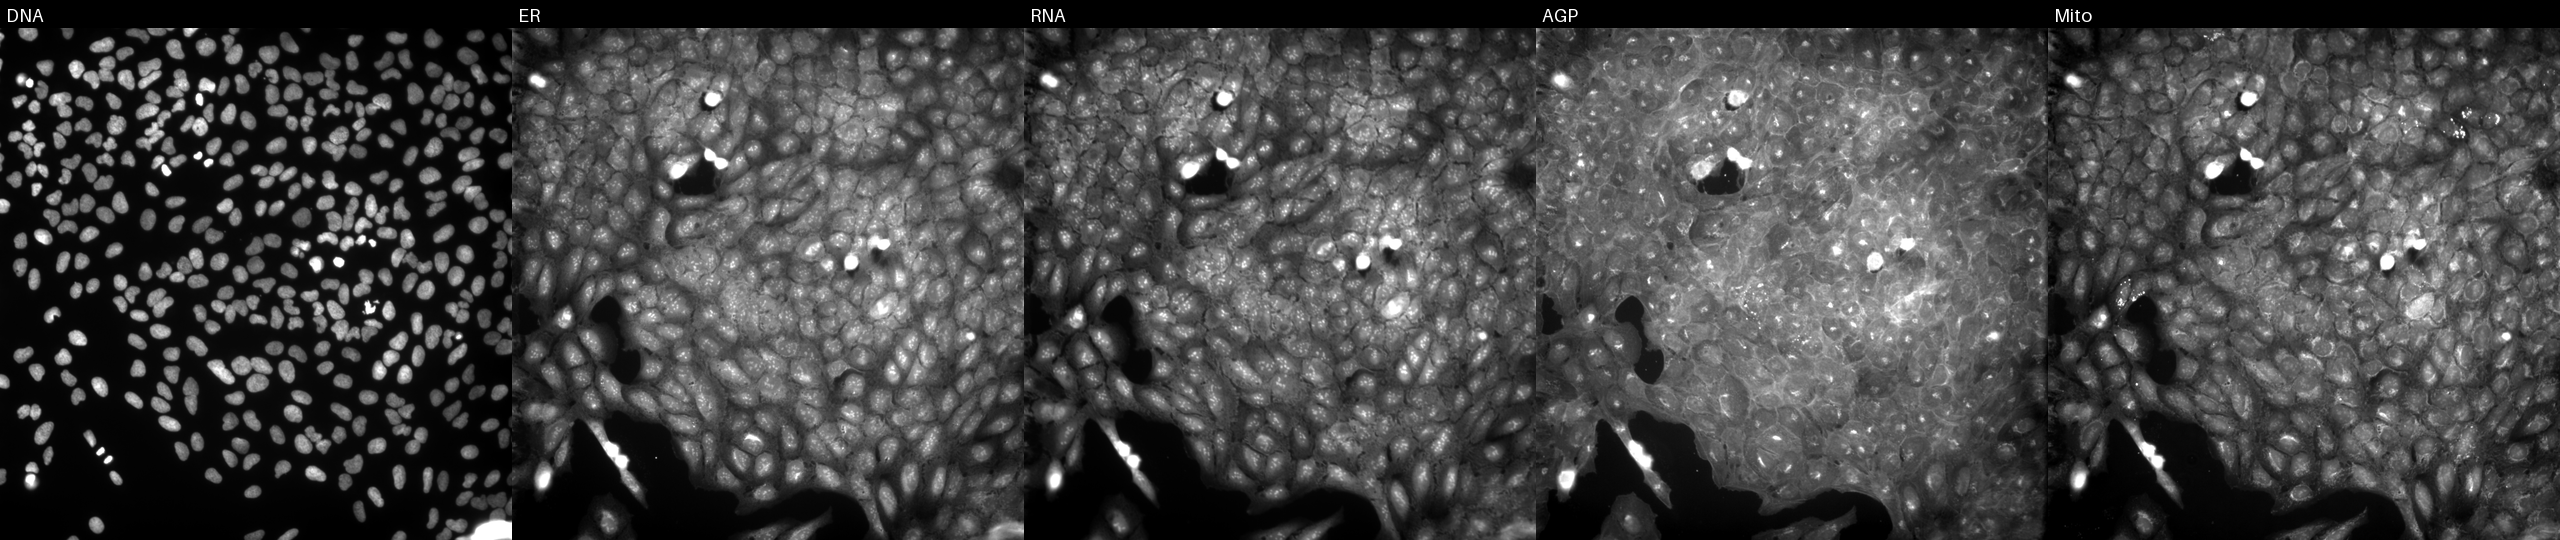
This image strip shows the five Cell Painting channels for a single field of U2OS cells exposed to a small-molecule compound (InChIKey QRHAKRDAZPBGDT-UHFFFAOYSA-N) (JUMP id JCP2022_075391). The five panels, left to right, show DNA, ER, RNA, AGP, and Mito. Source 9, plate GR00003381, well U19.